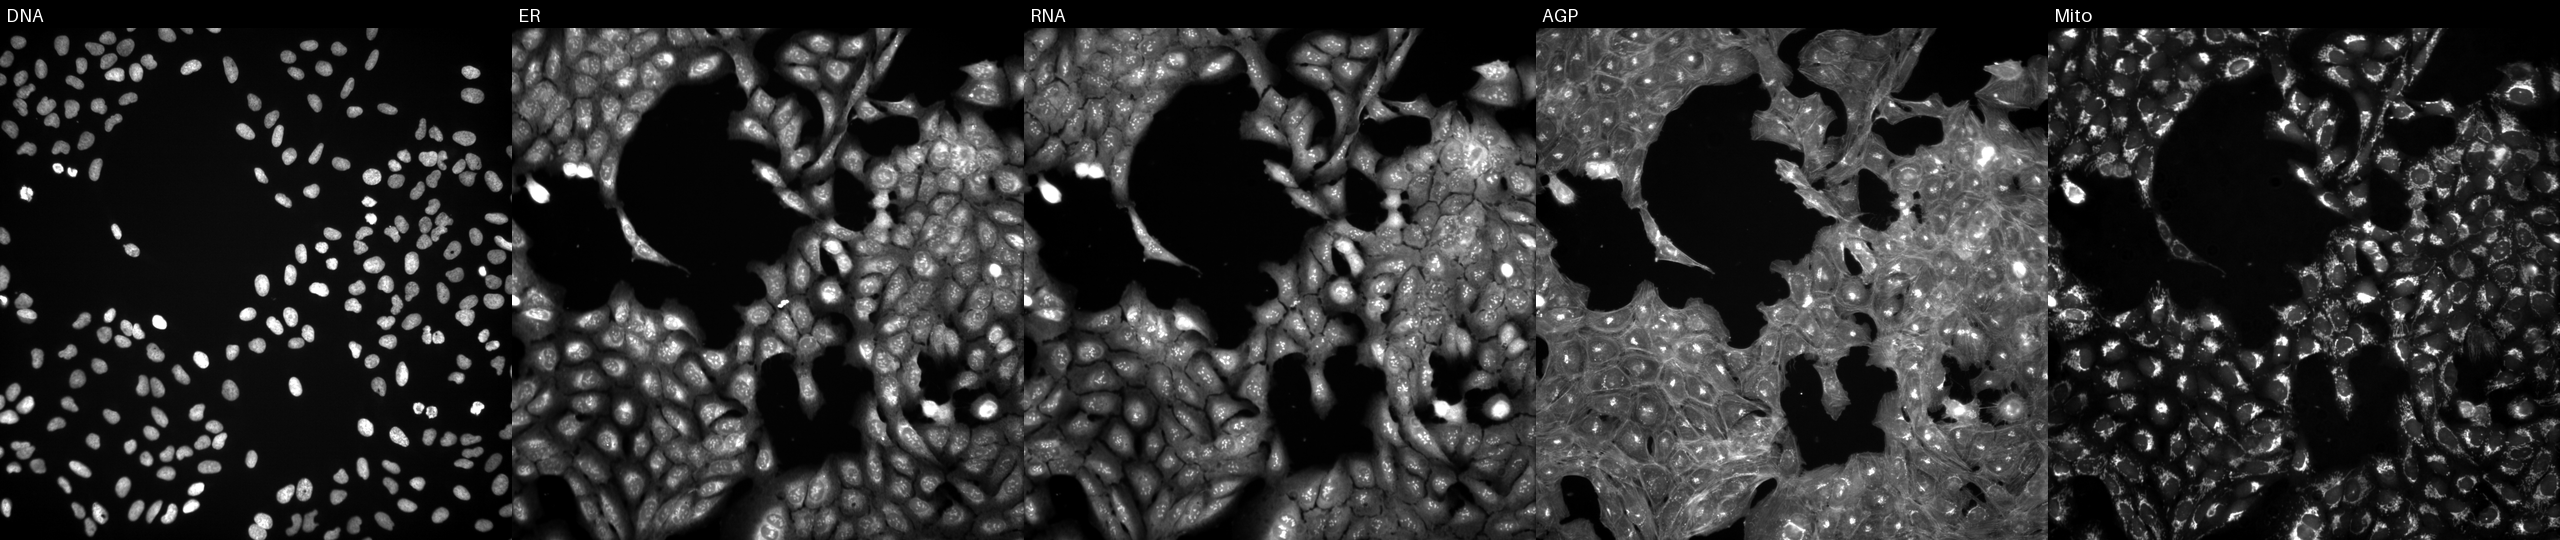
High-content fluorescence microscopy (Cell Painting). Cell line: U2OS. Perturbation: treated with DMSO vehicle only (negative control). Panels show, left to right, DNA, ER, RNA, AGP, and Mito. Source 3, plate JCPQC051, well G19.